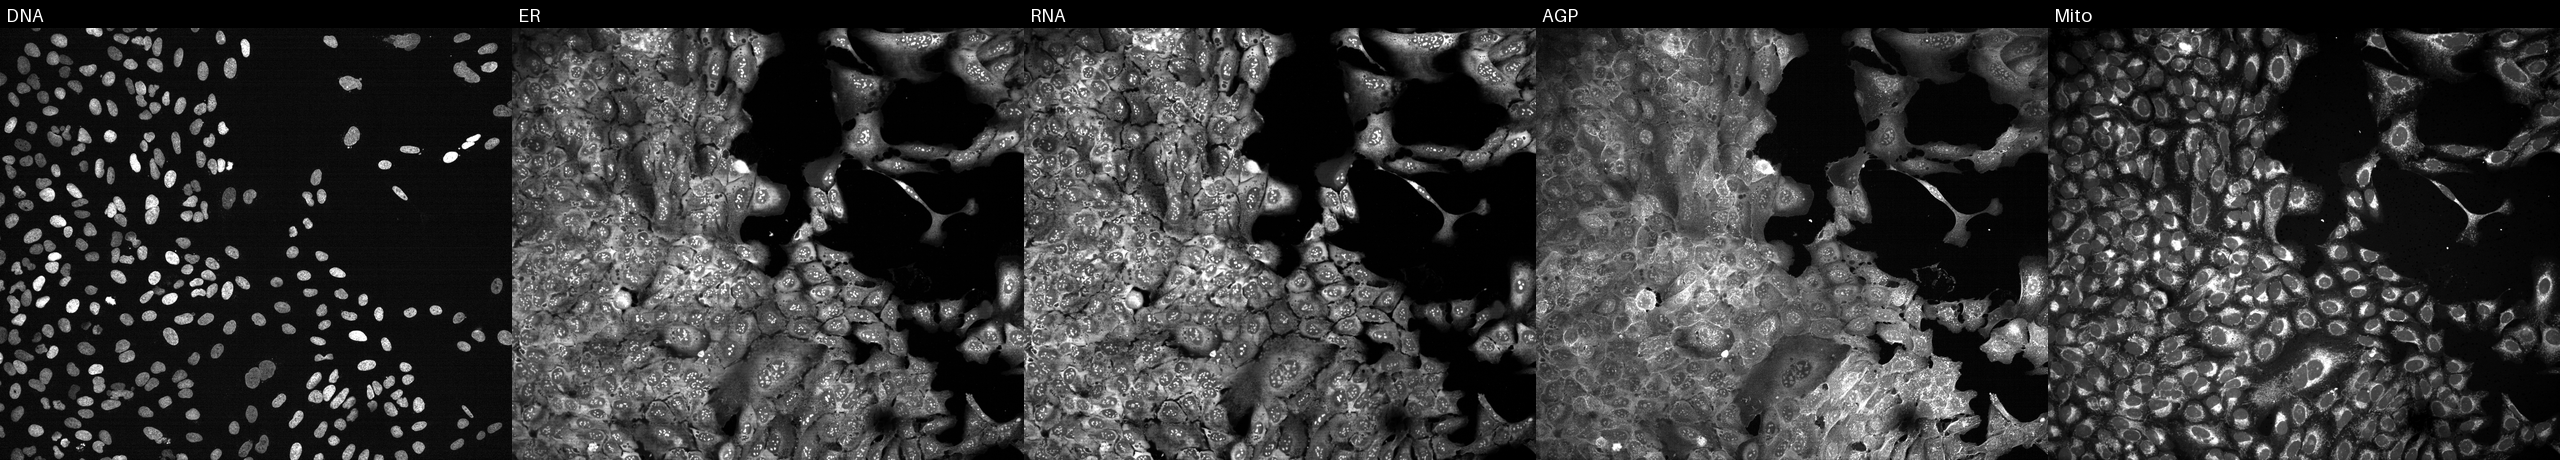
This image strip shows the five Cell Painting channels for a single field of U2OS cells with PLXNA4 knocked out by CRISPR. From left to right: DNA, ER, RNA, AGP, and Mito.